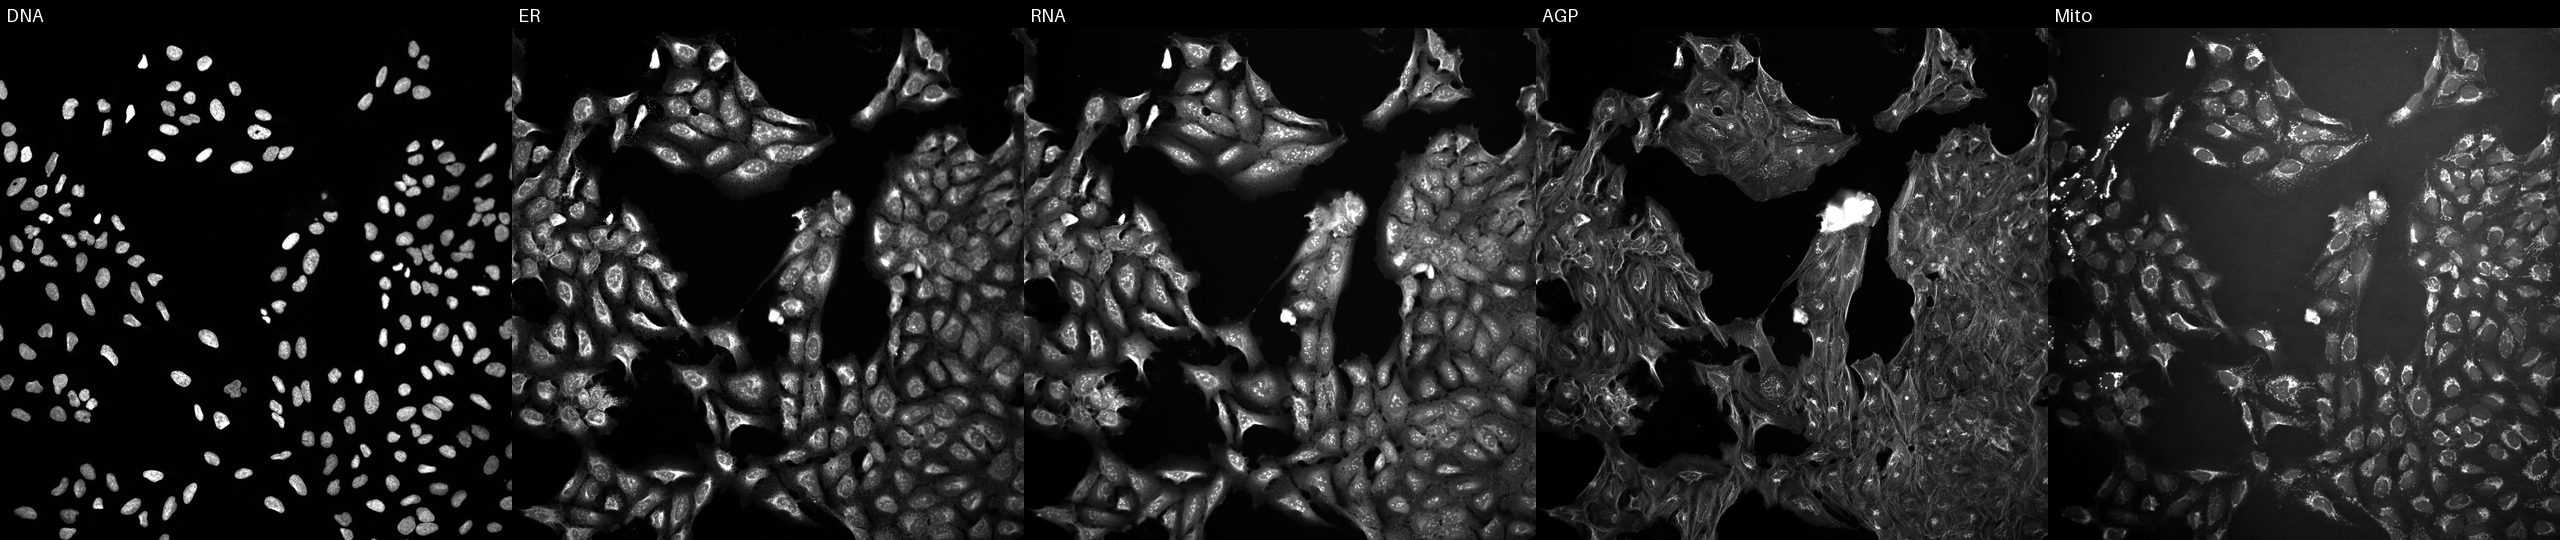
Five-channel Cell Painting image of U2OS cells exposed to a small-molecule compound (InChIKey PNKHBUHGBUZHEP-UHFFFAOYSA-N) [SMILES: CCN1CC2(CCN(C(=O)C3CC34CCNCC4)CC2)OC1=O] (JUMP id JCP2022_069768). From left to right: Hoechst 33342, concanavalin A, SYTO 14, phalloidin and WGA, MitoTracker.